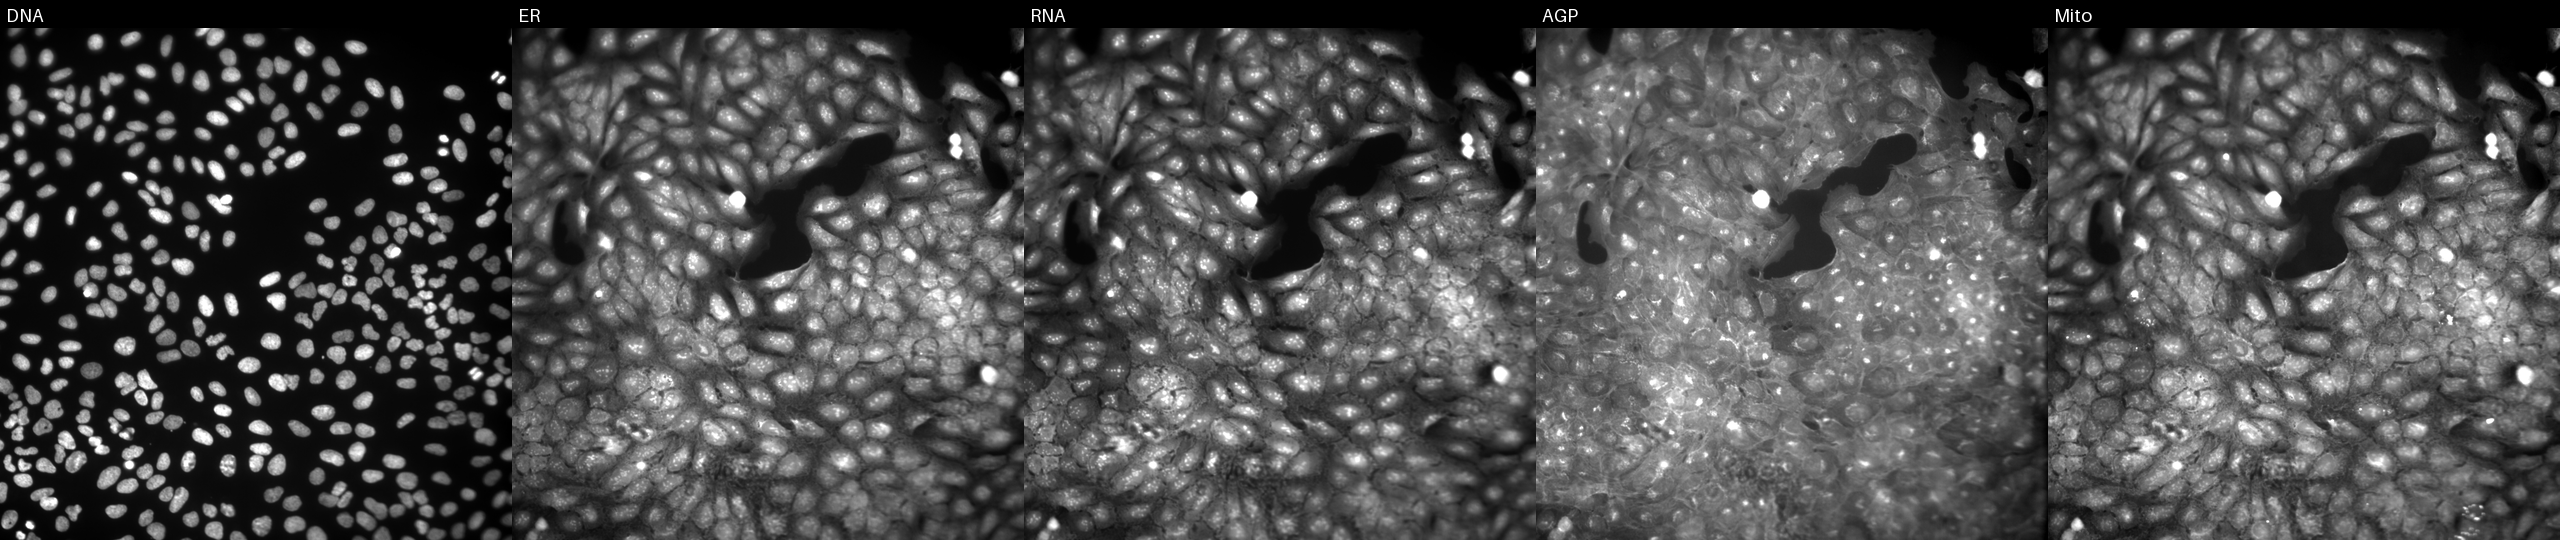
U2OS cells, Cell Painting assay, exposed to a small-molecule compound (InChIKey QWZWIBSKPSYXBG-UHFFFAOYSA-N). Panels show, left to right, Hoechst 33342, concanavalin A, SYTO 14, phalloidin and WGA, MitoTracker. Each panel is percentile-stretched 16-bit fluorescence.